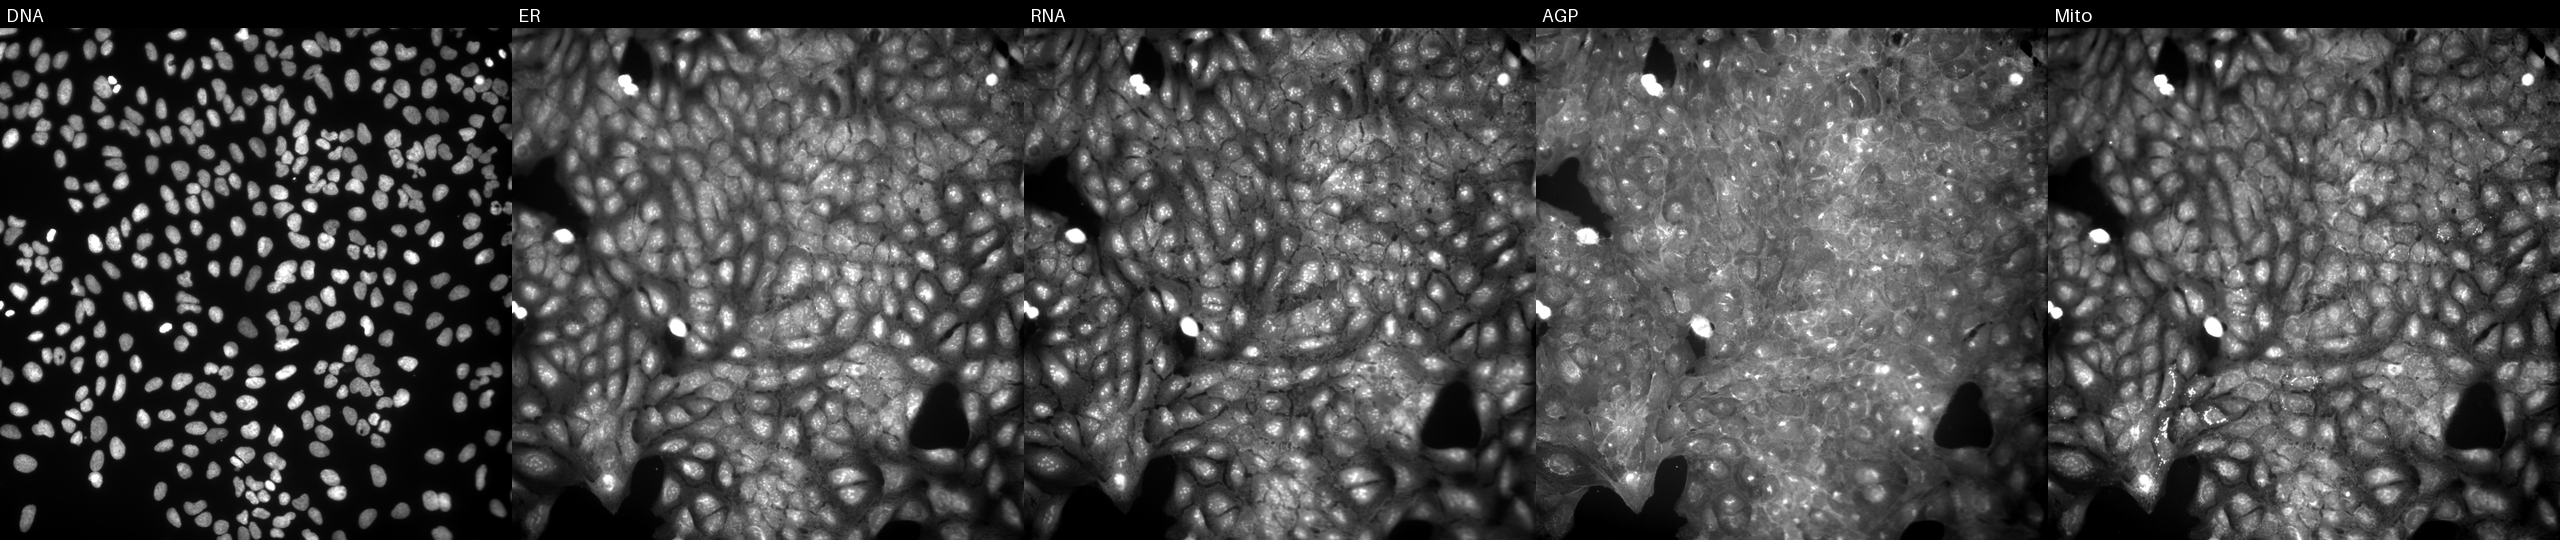
Panels show, left to right, Hoechst 33342, concanavalin A, SYTO 14, phalloidin and WGA, MitoTracker. U2OS osteosarcoma cells exposed to a small-molecule compound (InChIKey FZTKIQAPFPFYGX-UHFFFAOYSA-N) (JUMP id JCP2022_024051). Cell Painting assay, JUMP-CP dataset. Source 9, plate GR00003382, well U42.